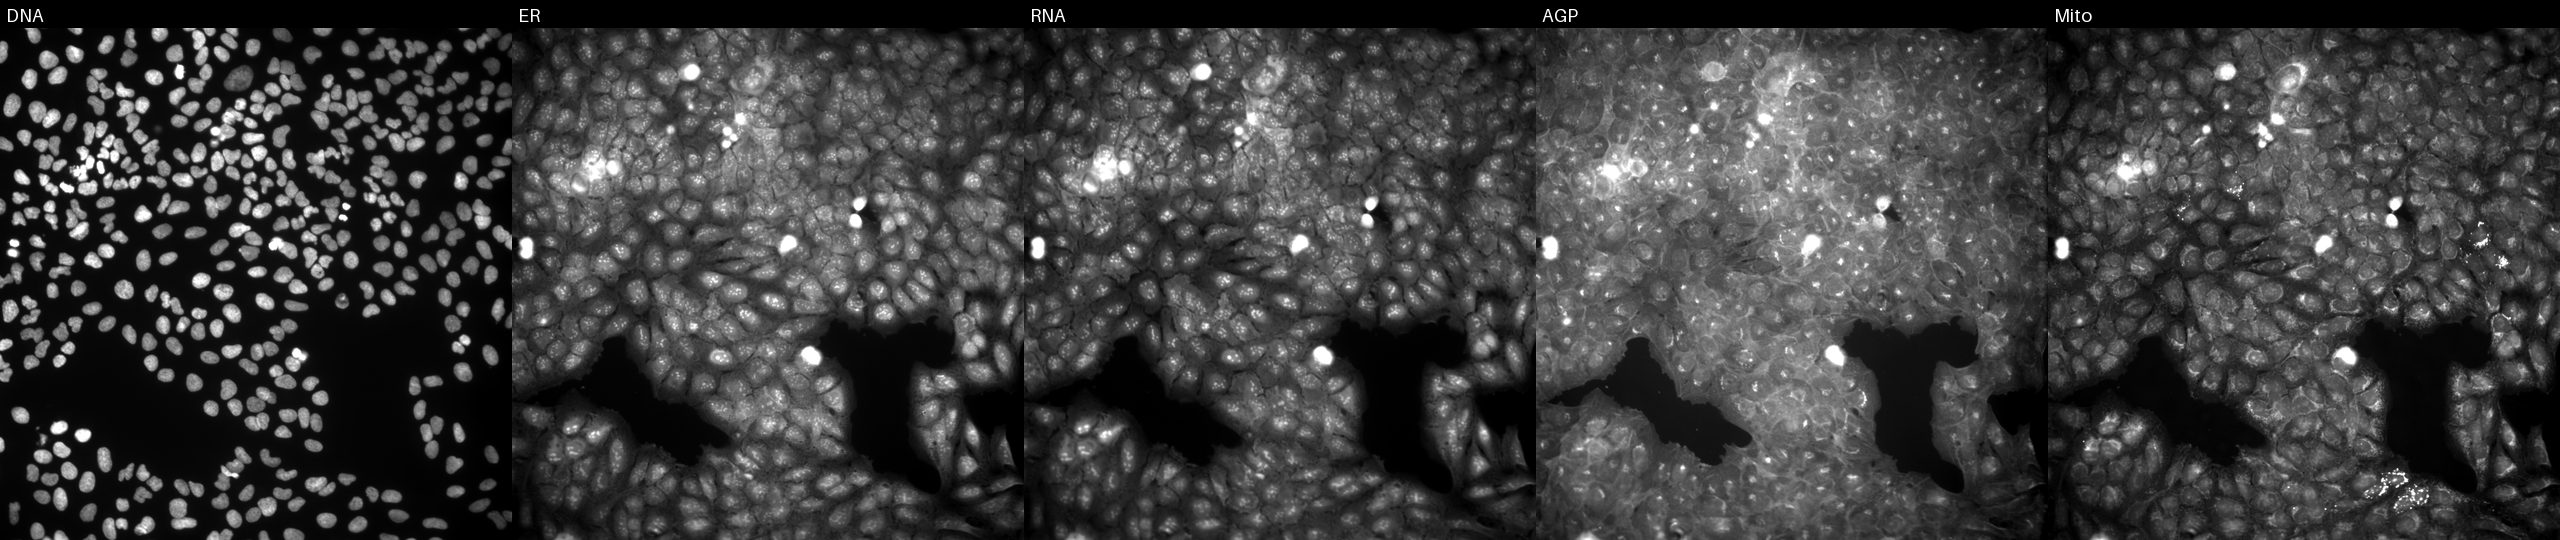
High-content fluorescence microscopy (Cell Painting). Cell line: U2OS. Perturbation: perturbed with a small-molecule compound (InChIKey USFUDUTYKQBIQO-UHFFFAOYSA-N) [SMILES: CCCc1nnc2n1N=C(c1ccc([N+](=O)[O-])cc1)CS2] (JUMP id JCP2022_091203). Channels (left→right): DNA (nuclei); ER (endoplasmic reticulum); RNA (nucleoli and cytoplasmic RNA); AGP (actin cytoskeleton, Golgi, and plasma membrane); Mito (mitochondria).